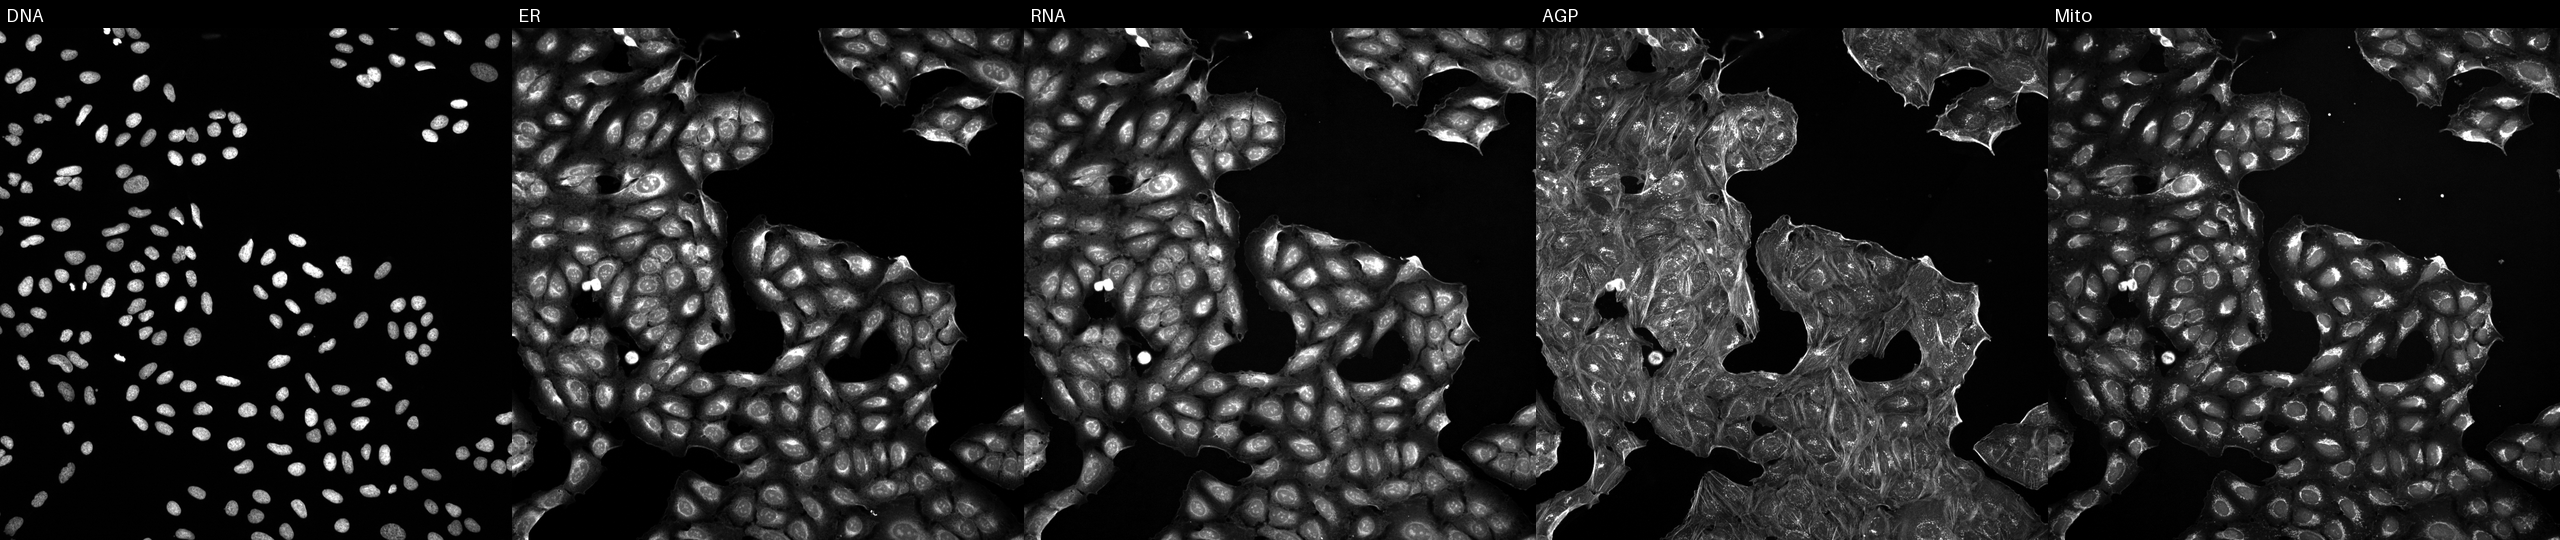
JUMP Cell Painting — TARGET2 plate. U2OS cells treated with a small-molecule compound (InChIKey PYEFPDQFAZNXLI-UHFFFAOYSA-N) [SMILES: Cc1ccc(NC(=O)c2cccc(N(C)C)c2)cc1NC(=O)c1ccc(O)cc1] (JUMP id JCP2022_071733). Channels (left→right): DNA (nuclei); ER (endoplasmic reticulum); RNA (nucleoli and cytoplasmic RNA); AGP (actin cytoskeleton, Golgi, and plasma membrane); Mito (mitochondria).